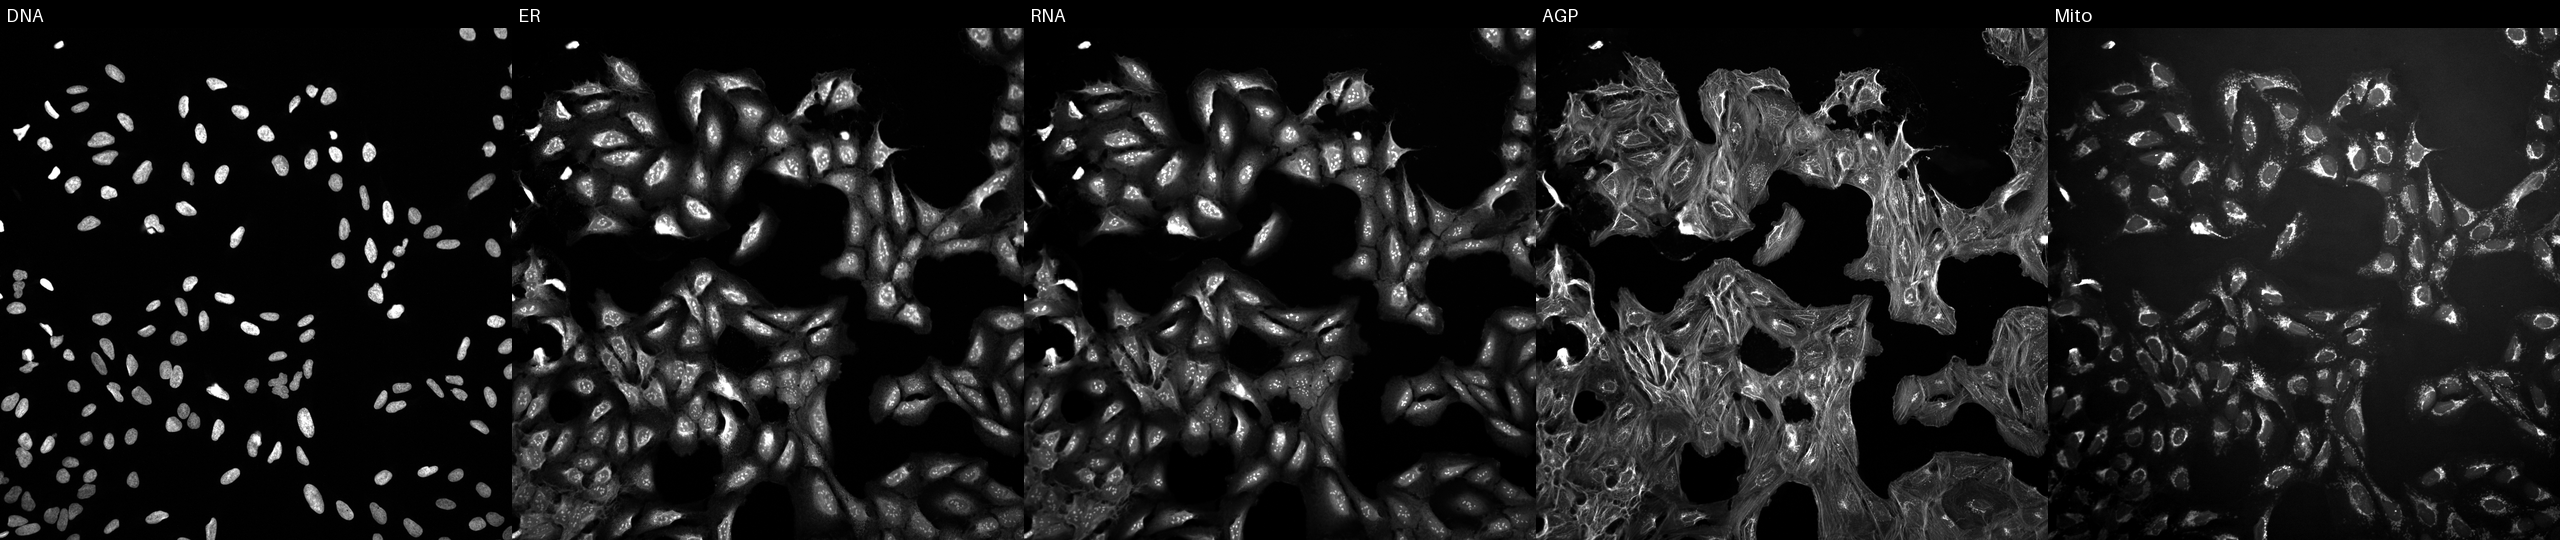
Five-channel Cell Painting image of U2OS cells treated with DMSO vehicle only (negative control). Channels (left→right): DNA (nuclei); ER (endoplasmic reticulum); RNA (nucleoli and cytoplasmic RNA); AGP (actin cytoskeleton, Golgi, and plasma membrane); Mito (mitochondria). Source 10, plate Dest210726-160150, well F14.